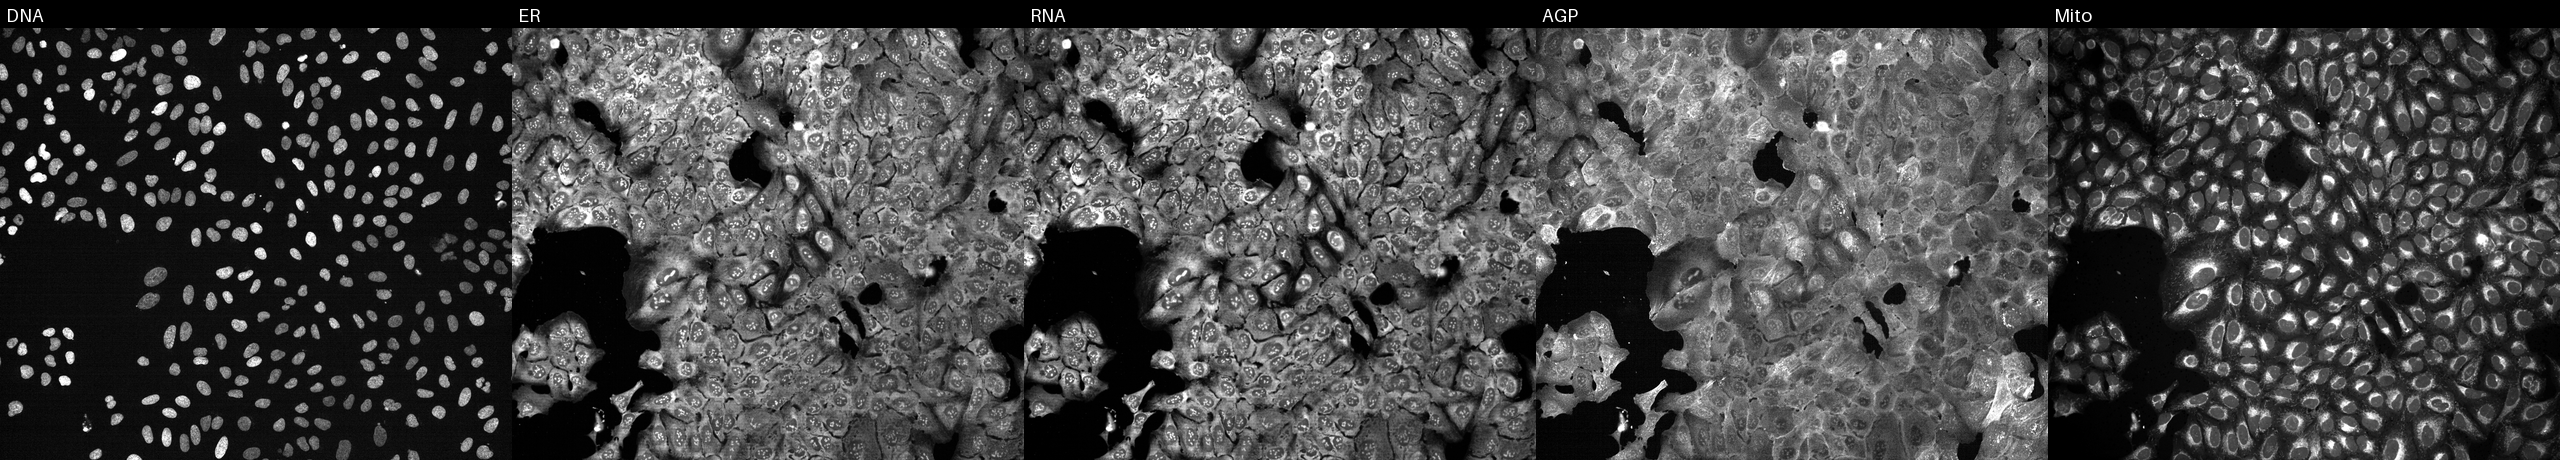
The five panels, left to right, show DNA, ER, RNA, AGP, and Mito. U2OS osteosarcoma cells CRISPR-edited to disrupt NDOR1. Cell Painting assay, JUMP-CP dataset. Source 13, plate CP-CC9-R2-02, well E15.